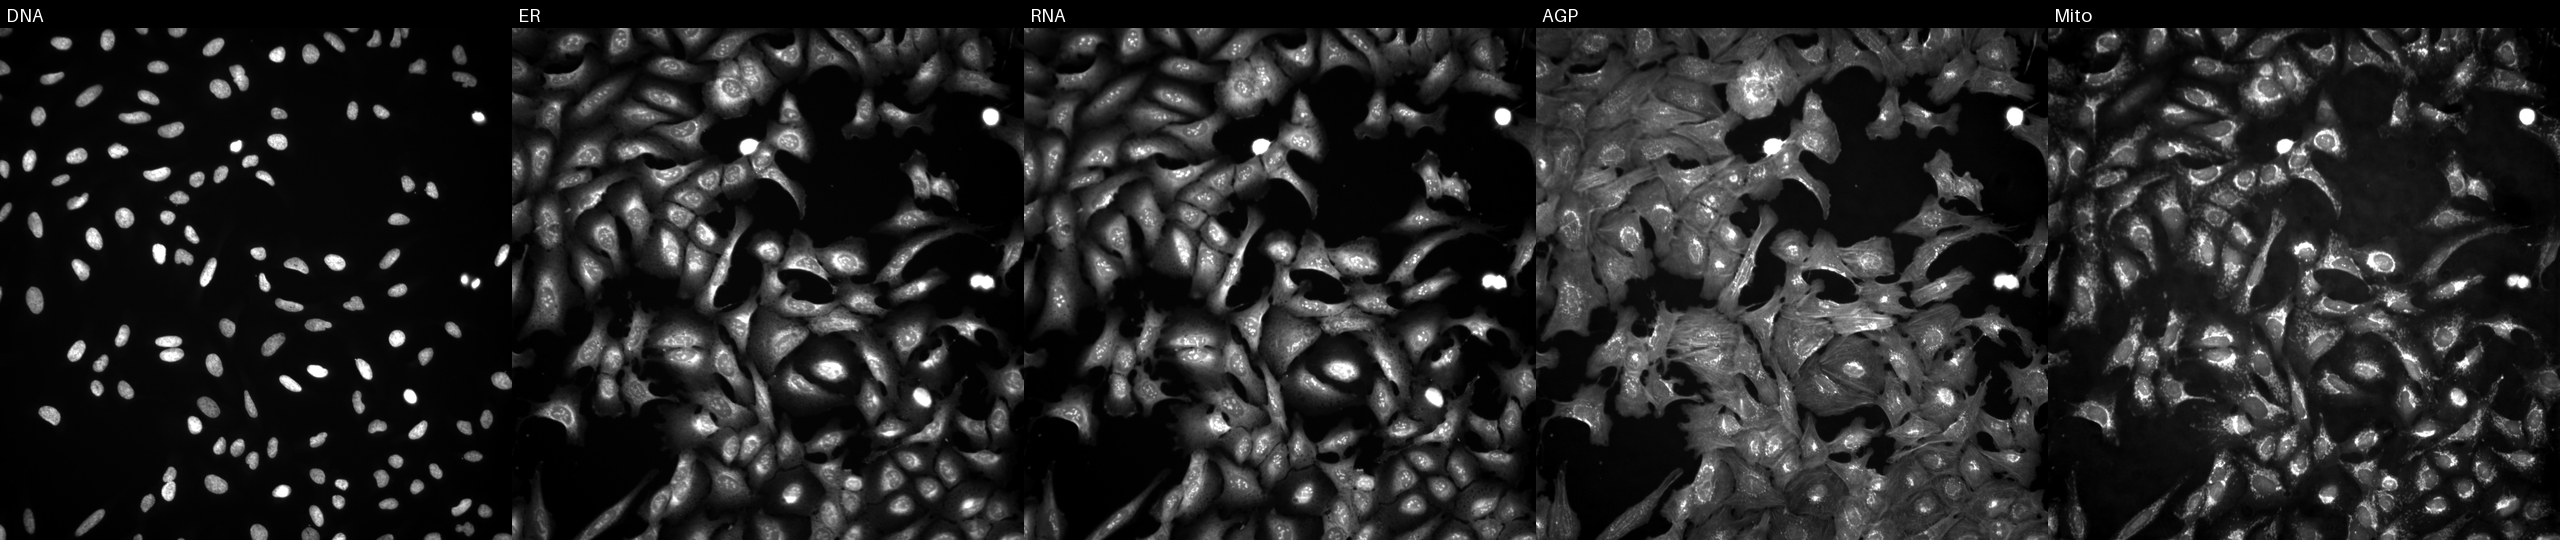
High-content fluorescence microscopy (Cell Painting). Cell line: U2OS. Perturbation: with NEK5 overexpressed (ORF). From left to right: DNA (nuclei); ER (endoplasmic reticulum); RNA (nucleoli and cytoplasmic RNA); AGP (actin cytoskeleton, Golgi, and plasma membrane); Mito (mitochondria). Source 4, plate BR00123945, well A24.